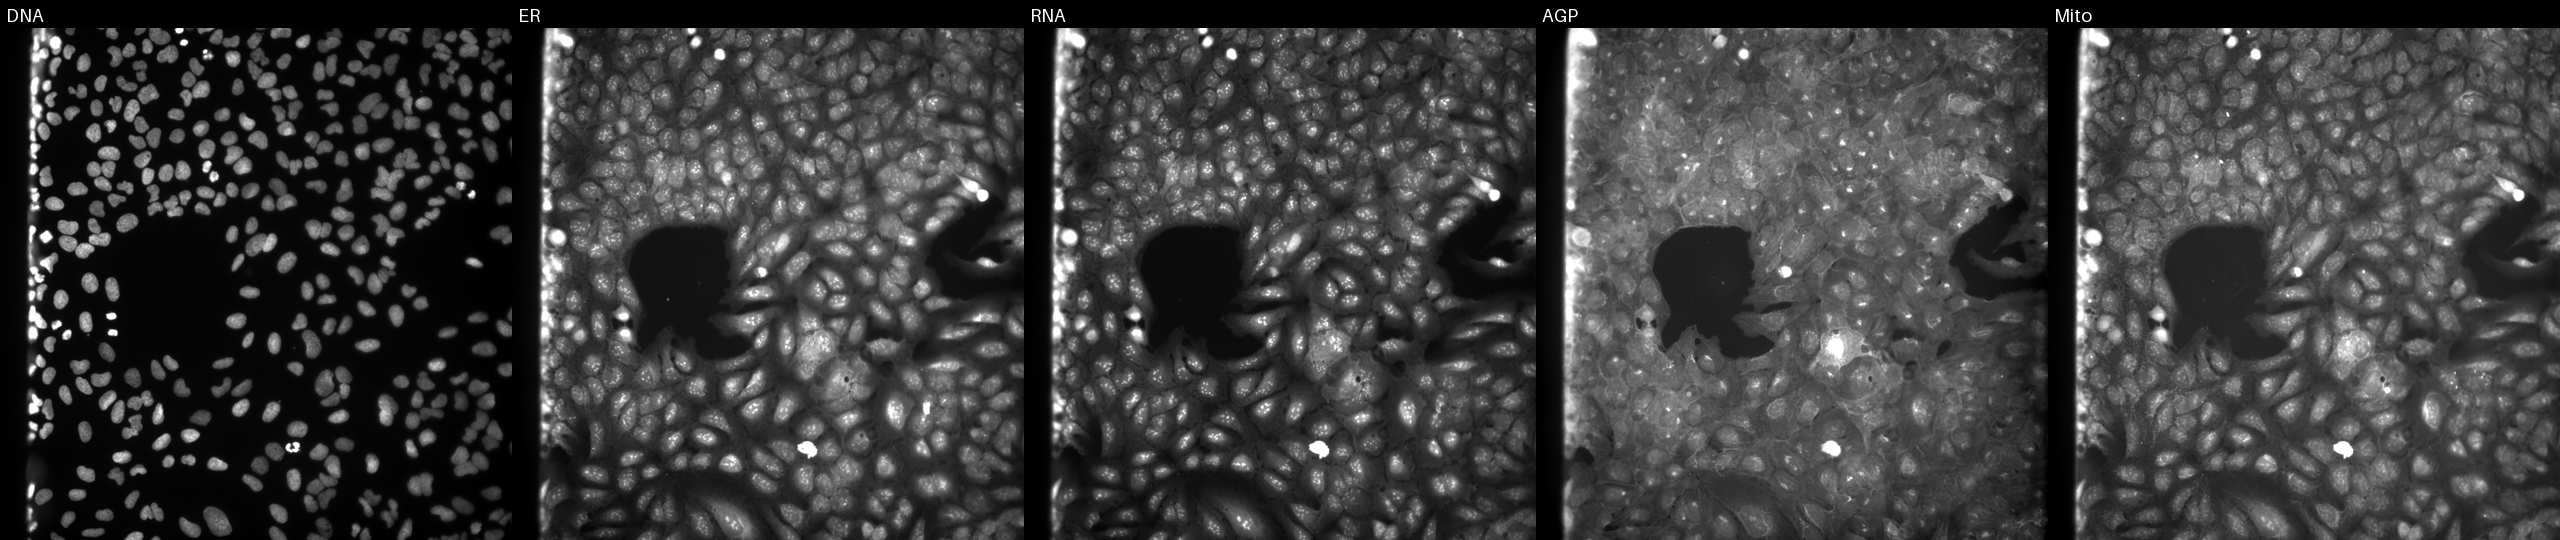
Five-channel Cell Painting image of U2OS cells treated with DMSO vehicle only (negative control). From left to right: Hoechst 33342, concanavalin A, SYTO 14, phalloidin and WGA, MitoTracker.